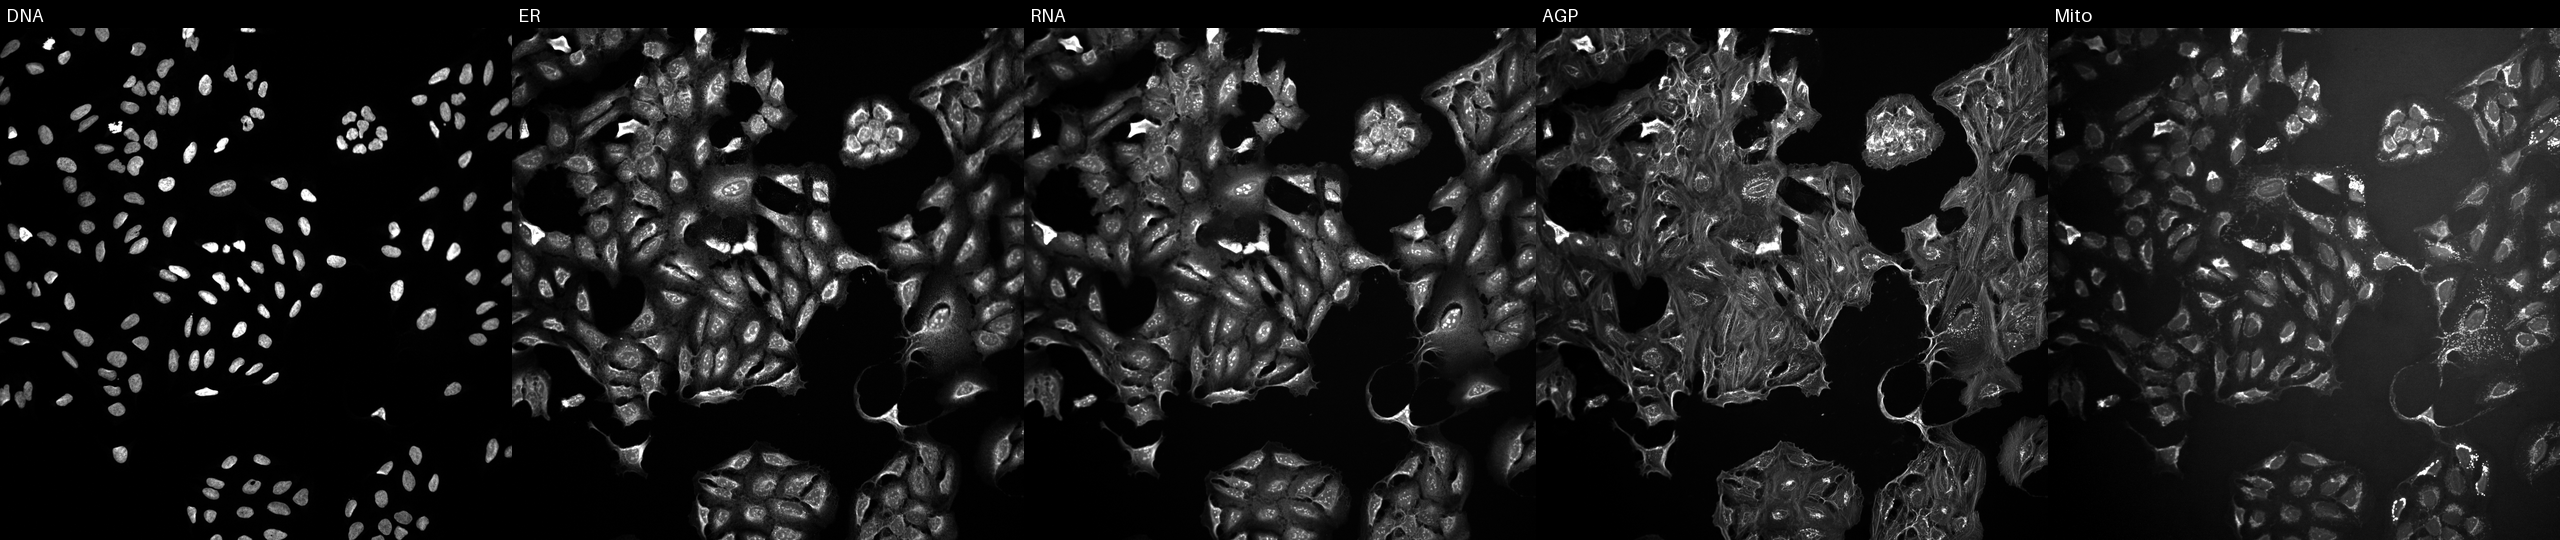
This image strip shows the five Cell Painting channels for a single field of U2OS cells treated with DMSO vehicle only (negative control). From left to right: Hoechst 33342, concanavalin A, SYTO 14, phalloidin and WGA, MitoTracker. Source 10, plate Dest210531-152324, well J23.